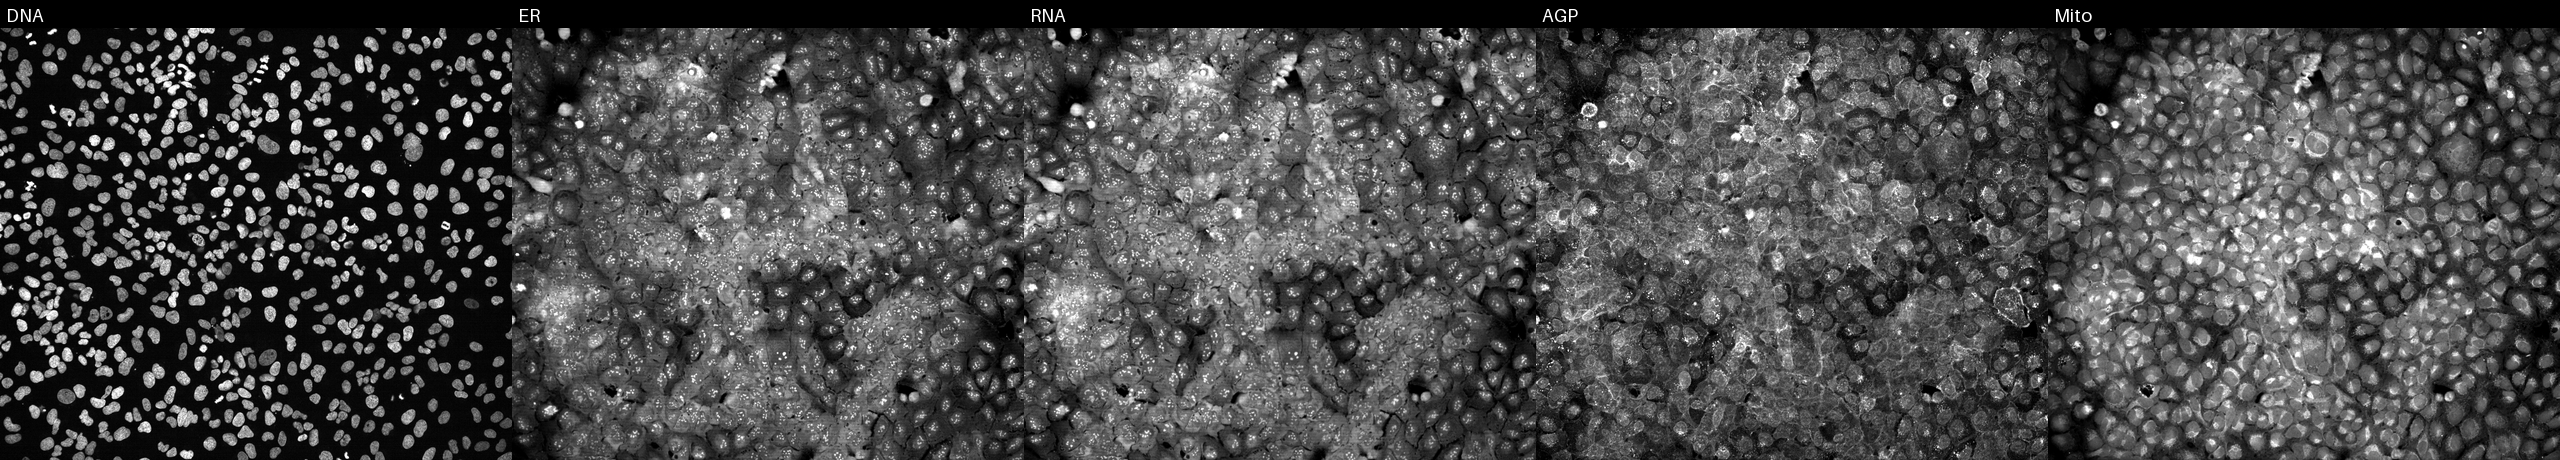
JUMP Cell Painting — CRISPR plate. U2OS cells following CRISPR knockout of SAT2 (JUMP id JCP2022_806182). From left to right: Hoechst 33342, concanavalin A, SYTO 14, phalloidin and WGA, MitoTracker. Source 13, plate CP-CC9-R1-02, well D13.